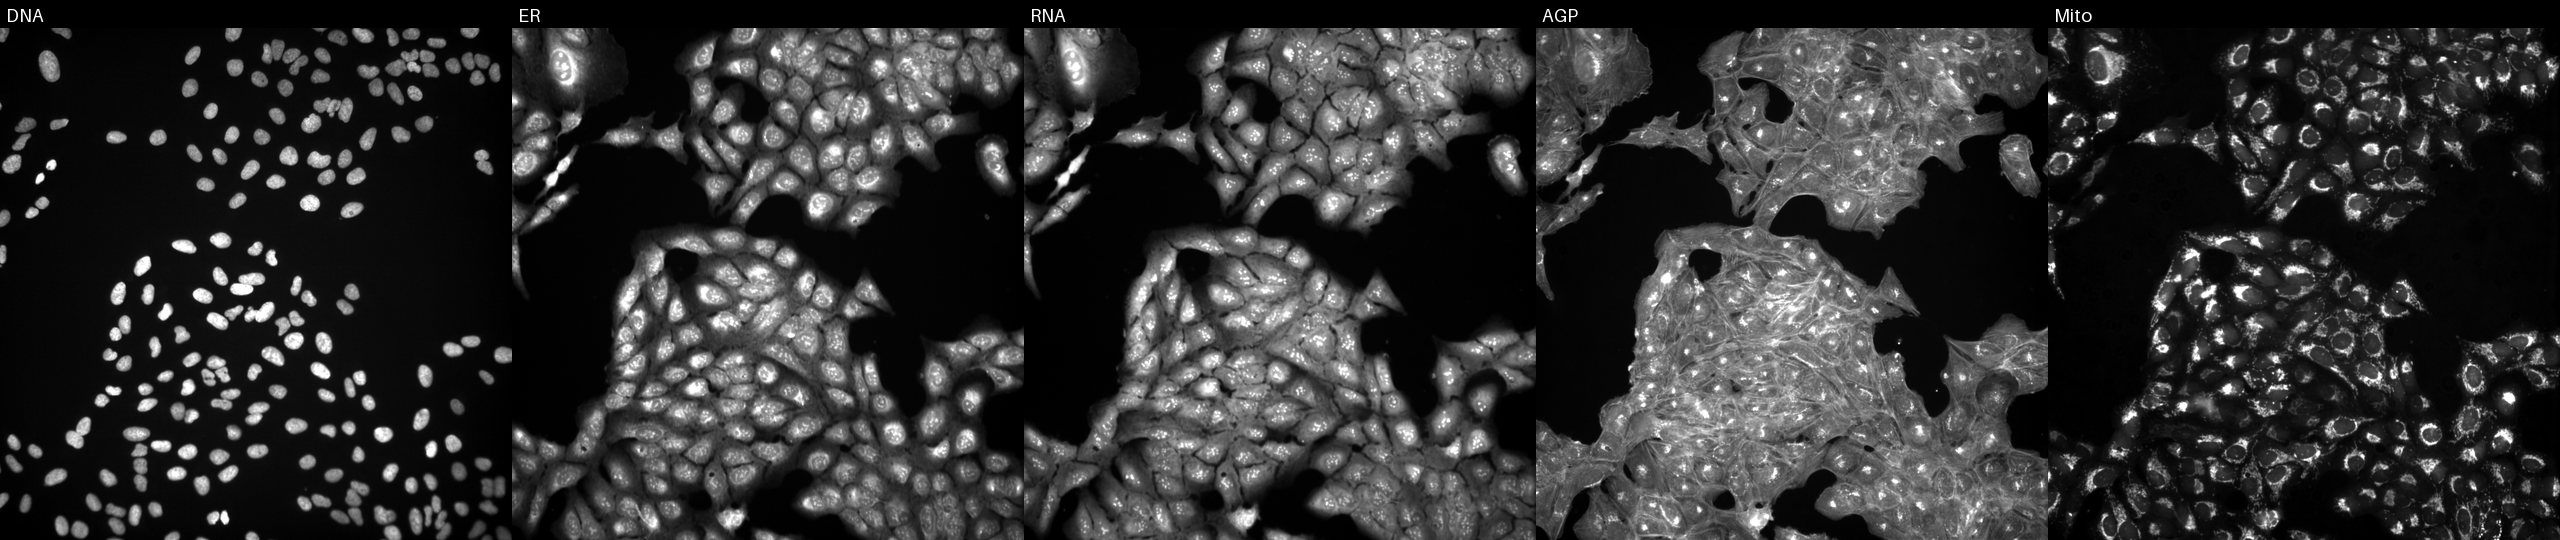
High-content fluorescence microscopy (Cell Painting). Cell line: U2OS. Perturbation: treated with a small-molecule compound (InChIKey GVJHHUAWPYXKBD-UHFFFAOYSA-N) [SMILES: Cc1c(C)c2c(c(C)c1O)CCC(C)(CCCC(C)CCCC(C)CCCC(C)C)O2] (JUMP id JCP2022_028032). Channels (left→right): Hoechst 33342, concanavalin A, SYTO 14, phalloidin and WGA, MitoTracker.